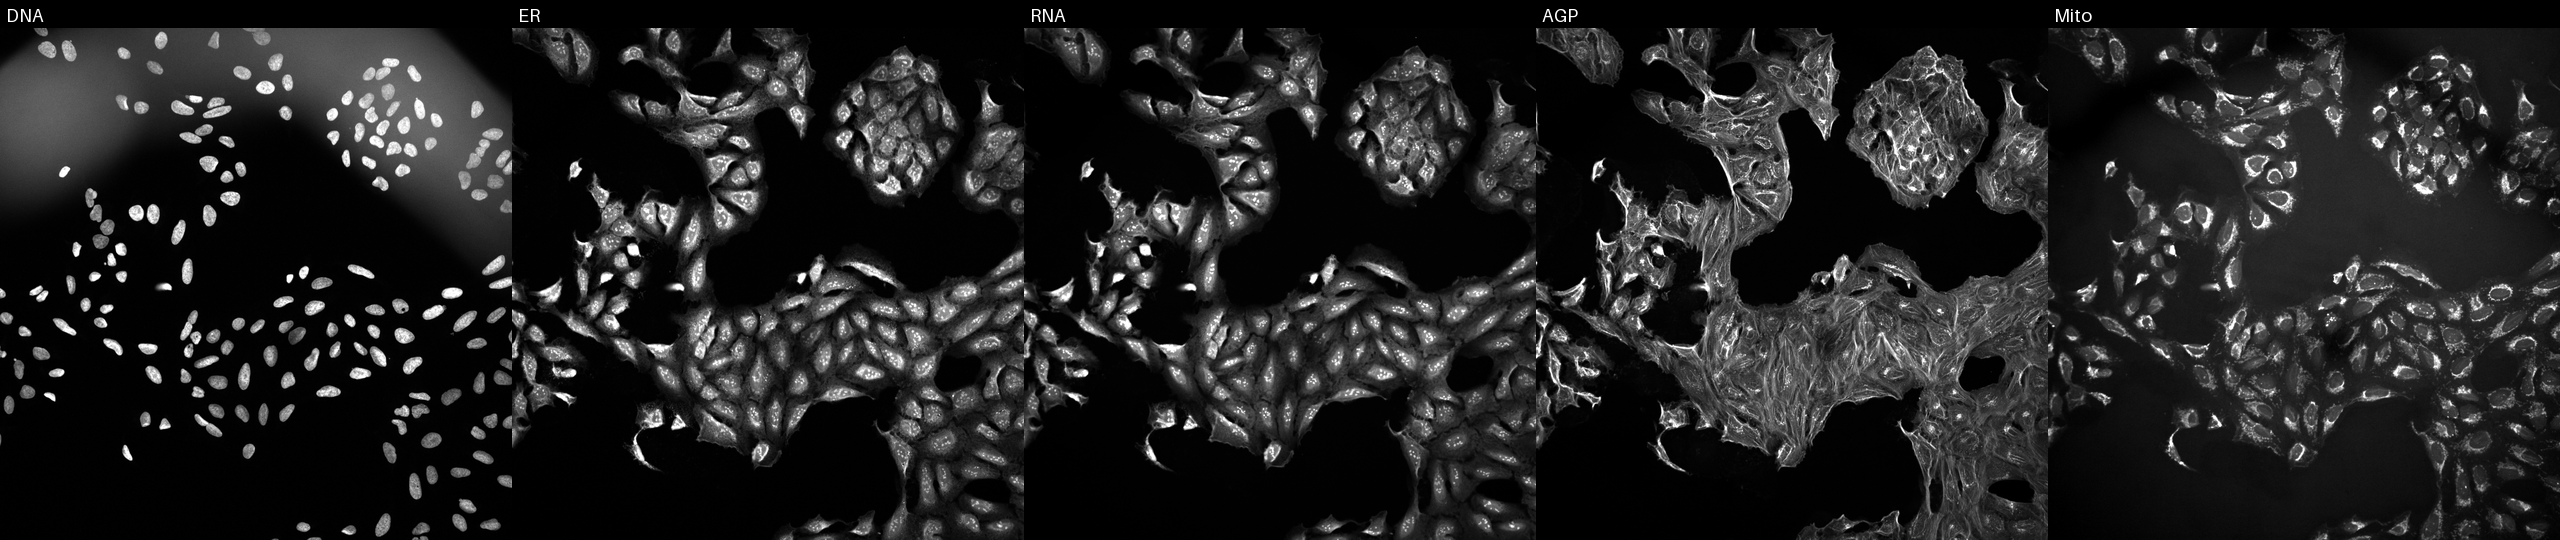
This image strip shows the five Cell Painting channels for a single field of U2OS cells treated with a small-molecule compound (InChIKey FQUAFMNPXPXOJE-UHFFFAOYSA-N). The five panels, left to right, show DNA (nuclei); ER (endoplasmic reticulum); RNA (nucleoli and cytoplasmic RNA); AGP (actin cytoskeleton, Golgi, and plasma membrane); Mito (mitochondria).